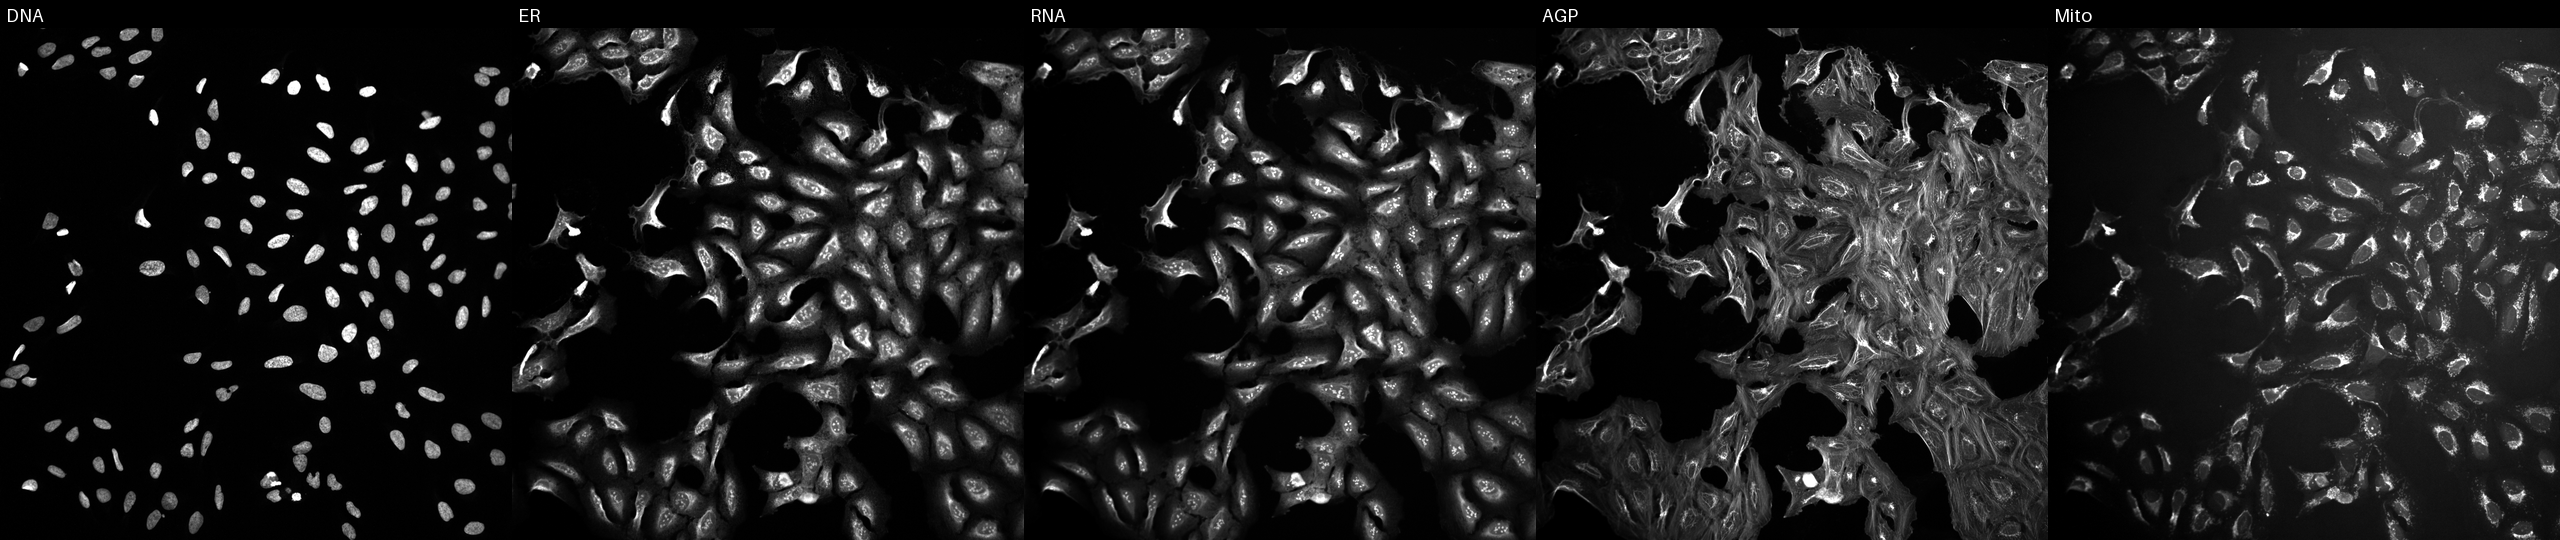
From left to right: Hoechst 33342, concanavalin A, SYTO 14, phalloidin and WGA, MitoTracker. U2OS osteosarcoma cells exposed to a small-molecule compound (InChIKey HBUBKKRHXORPQB-UHFFFAOYSA-N) [SMILES: N=c1[nH]c(F)nc2c1ncn2C1OC(CO)C(O)C1O]. Cell Painting assay, JUMP-CP dataset. Source 10, plate Dest210726-160150, well I23.